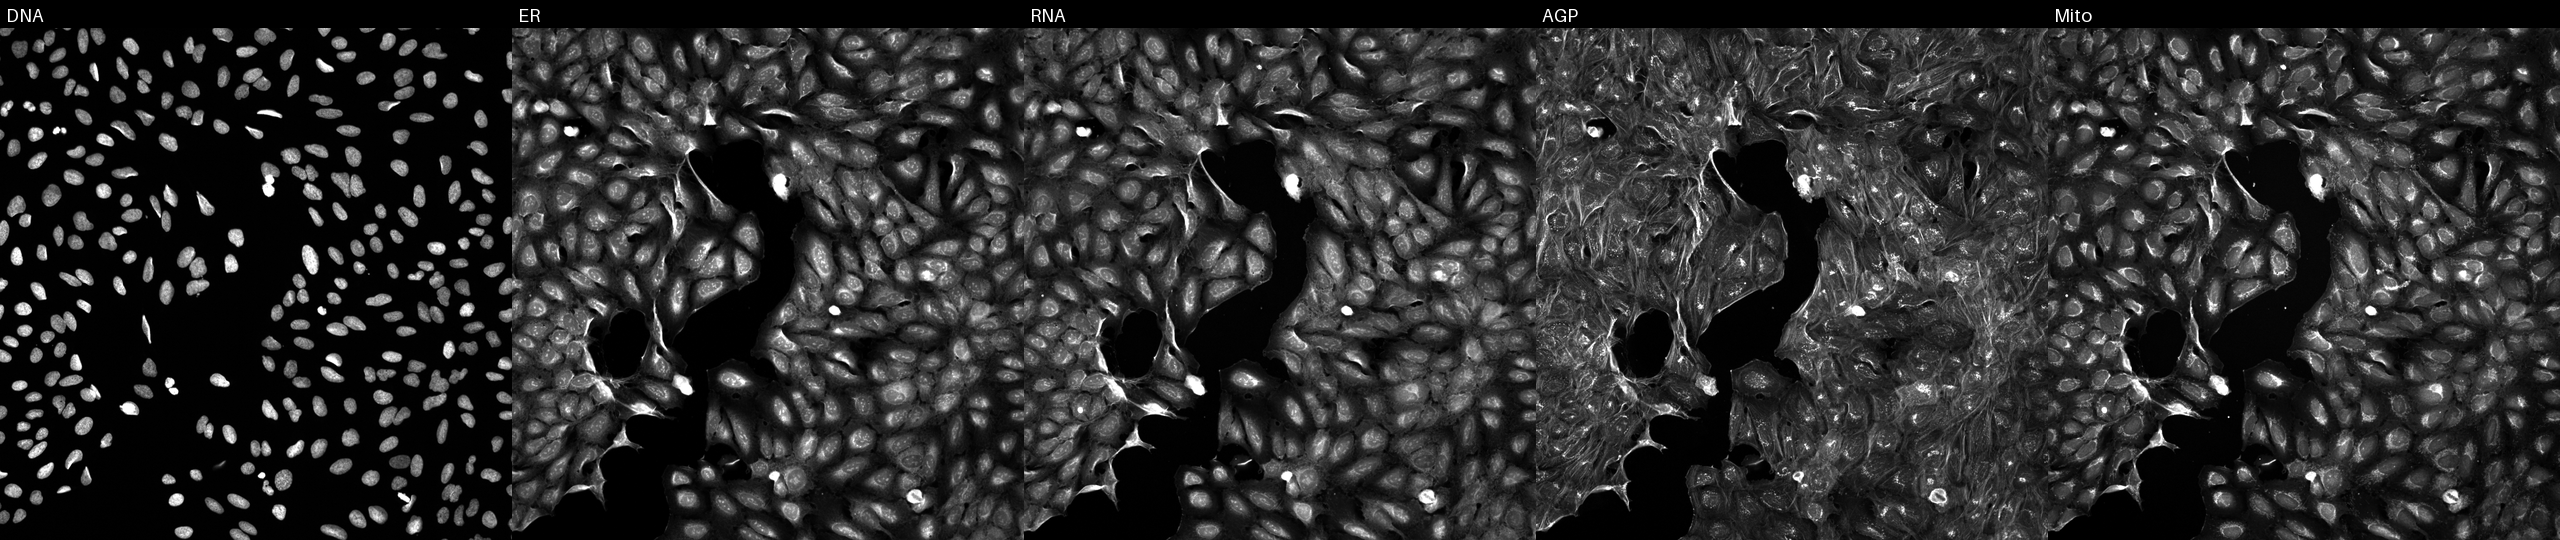
High-content fluorescence microscopy (Cell Painting). Cell line: U2OS. Perturbation: perturbed with a small-molecule compound (JUMP id JCP2022_049244). Panels show, left to right, DNA, ER, RNA, AGP, and Mito.